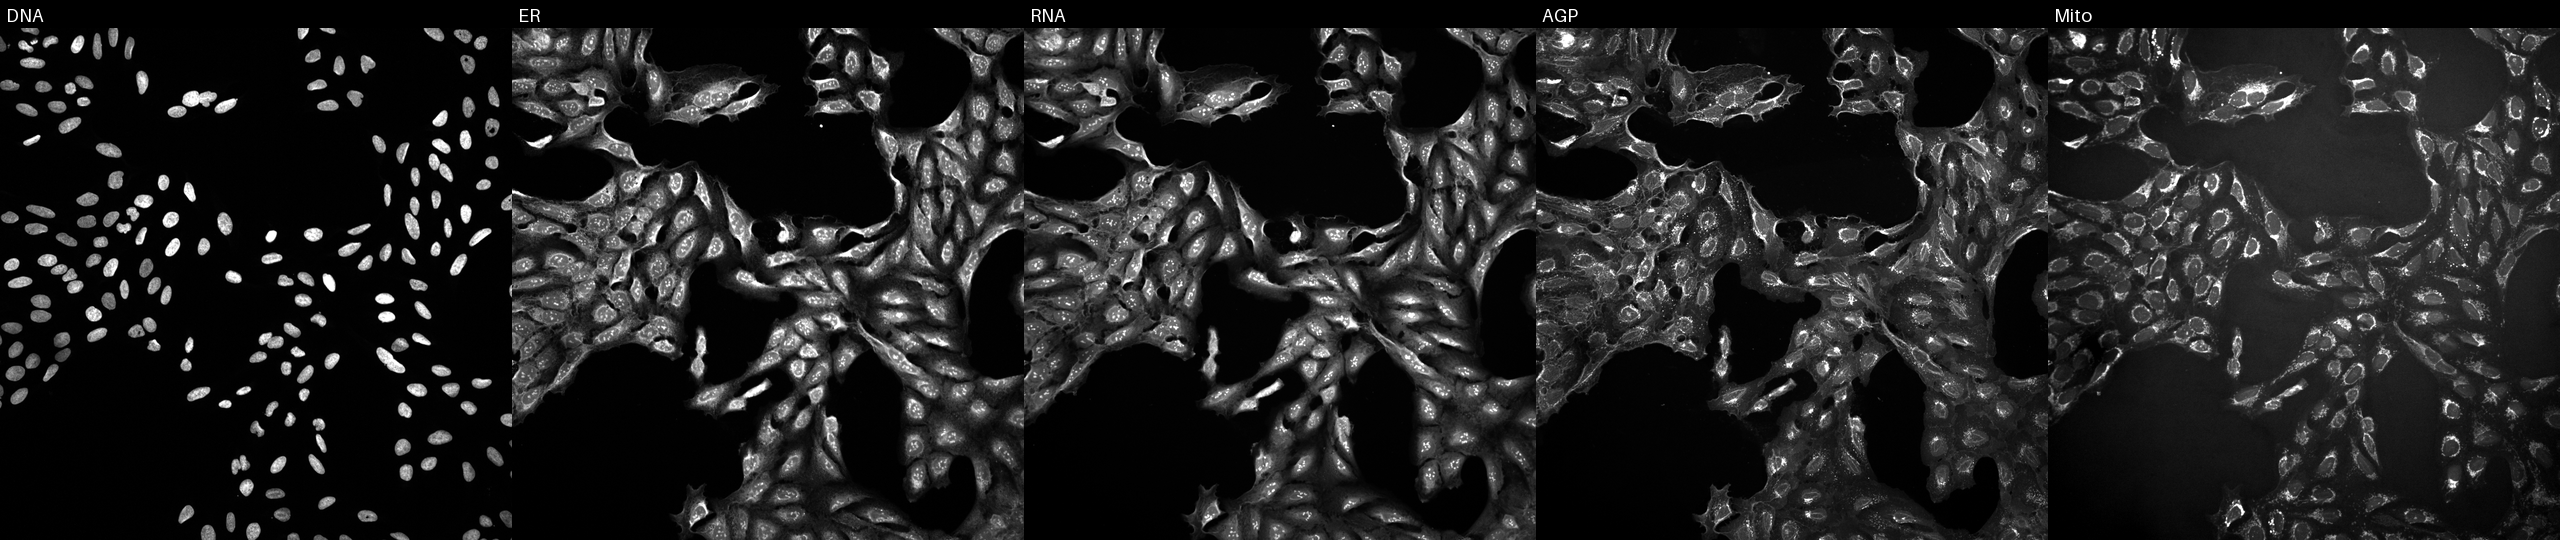
High-content fluorescence microscopy (Cell Painting). Cell line: U2OS. Perturbation: treated with dexamethasone (positive-control compound). From left to right: DNA (nuclei); ER (endoplasmic reticulum); RNA (nucleoli and cytoplasmic RNA); AGP (actin cytoskeleton, Golgi, and plasma membrane); Mito (mitochondria).